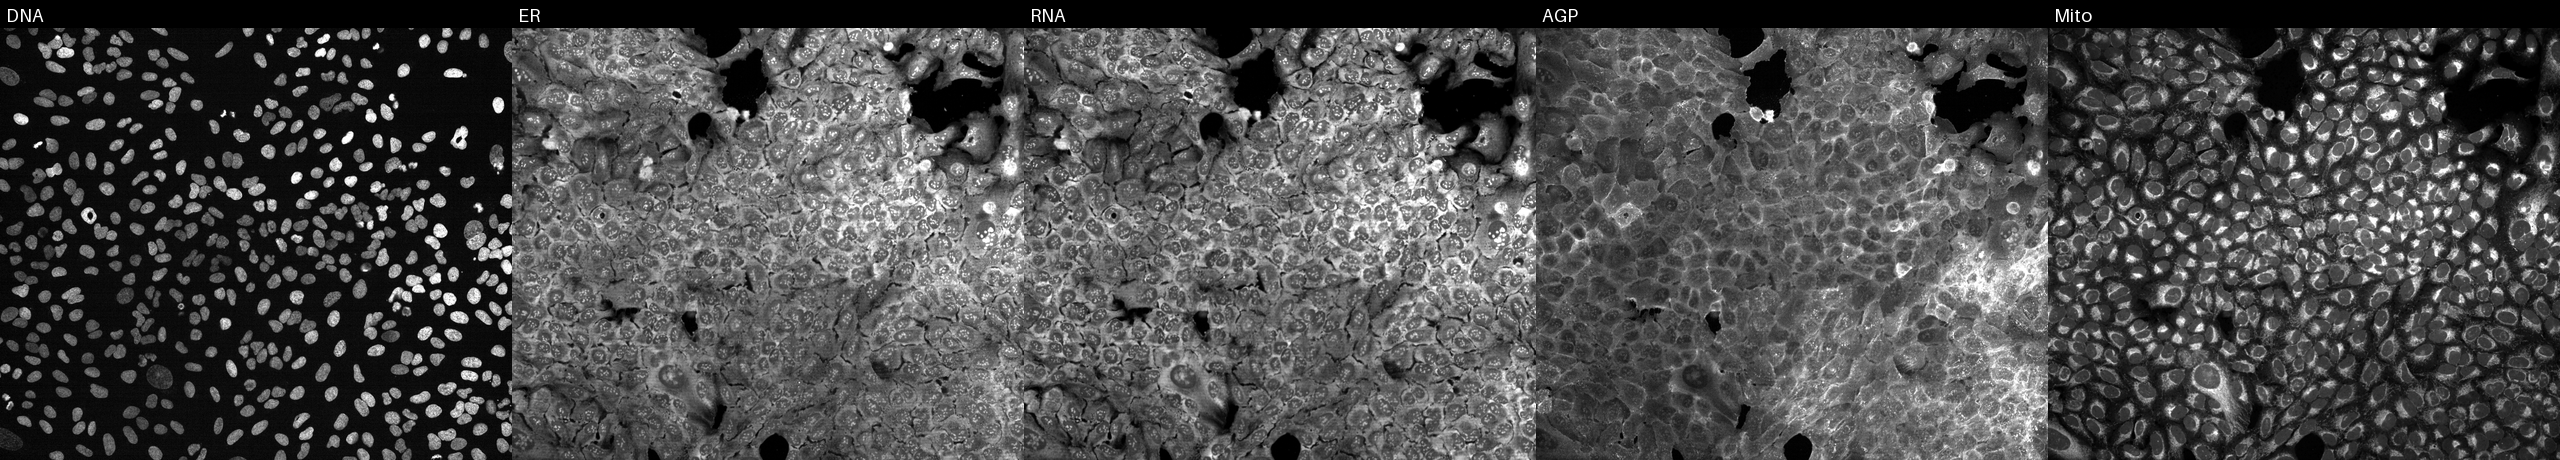
JUMP Cell Painting — CRISPR plate. U2OS cells CRISPR-edited to disrupt SALL4. Channels (left→right): Hoechst 33342, concanavalin A, SYTO 14, phalloidin and WGA, MitoTracker.